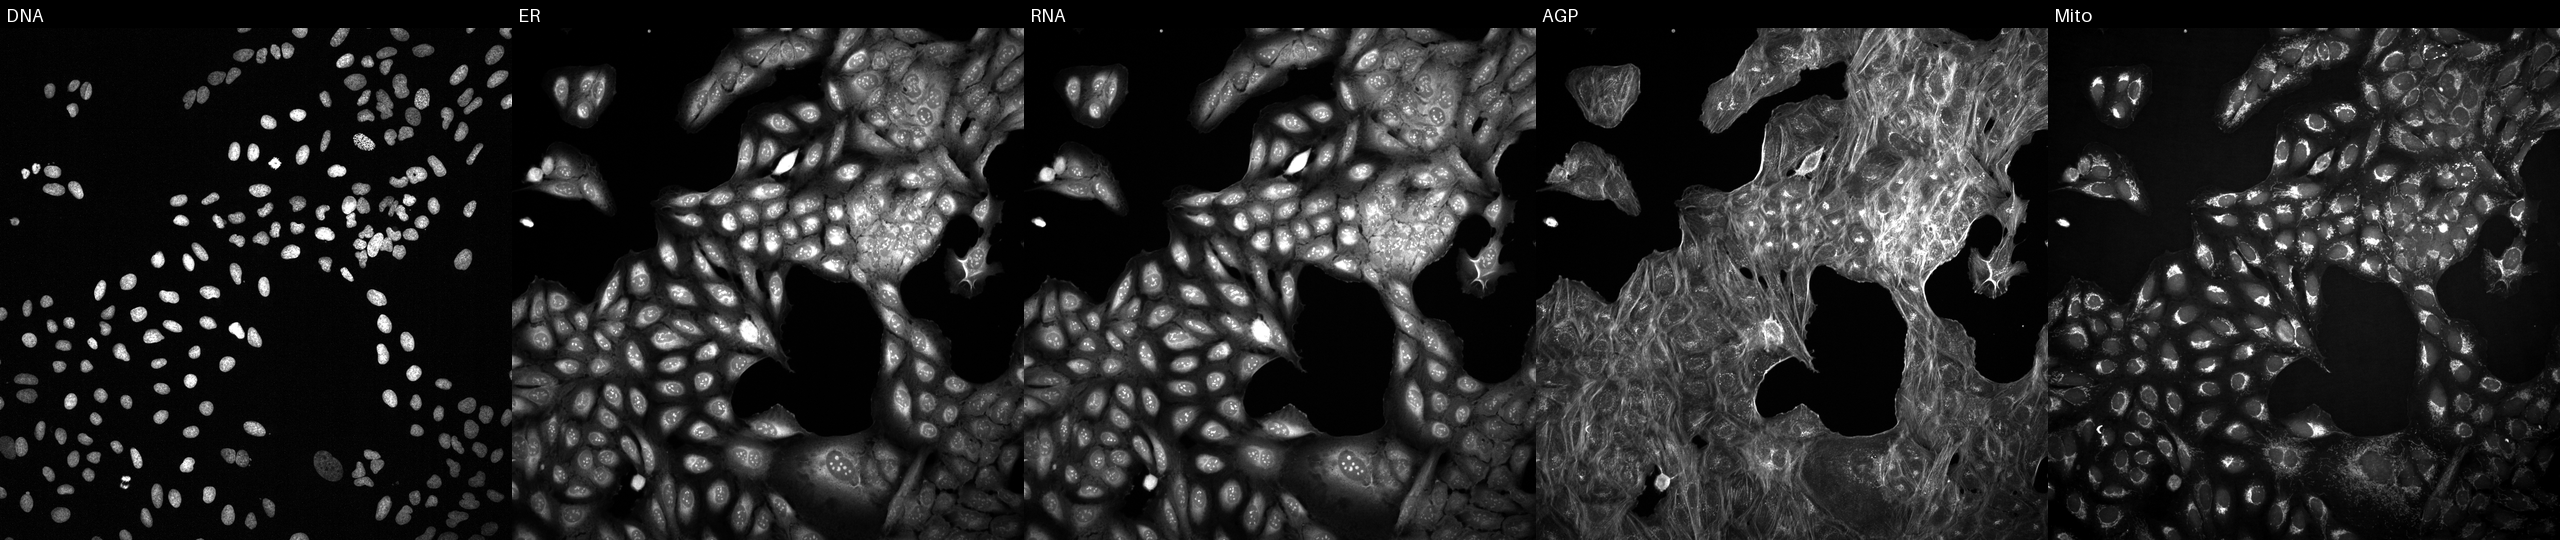
This image strip shows the five Cell Painting channels for a single field of U2OS cells with an unidentified perturbation (not annotated in JUMP metadata). The five panels, left to right, show DNA (nuclei); ER (endoplasmic reticulum); RNA (nucleoli and cytoplasmic RNA); AGP (actin cytoskeleton, Golgi, and plasma membrane); Mito (mitochondria).